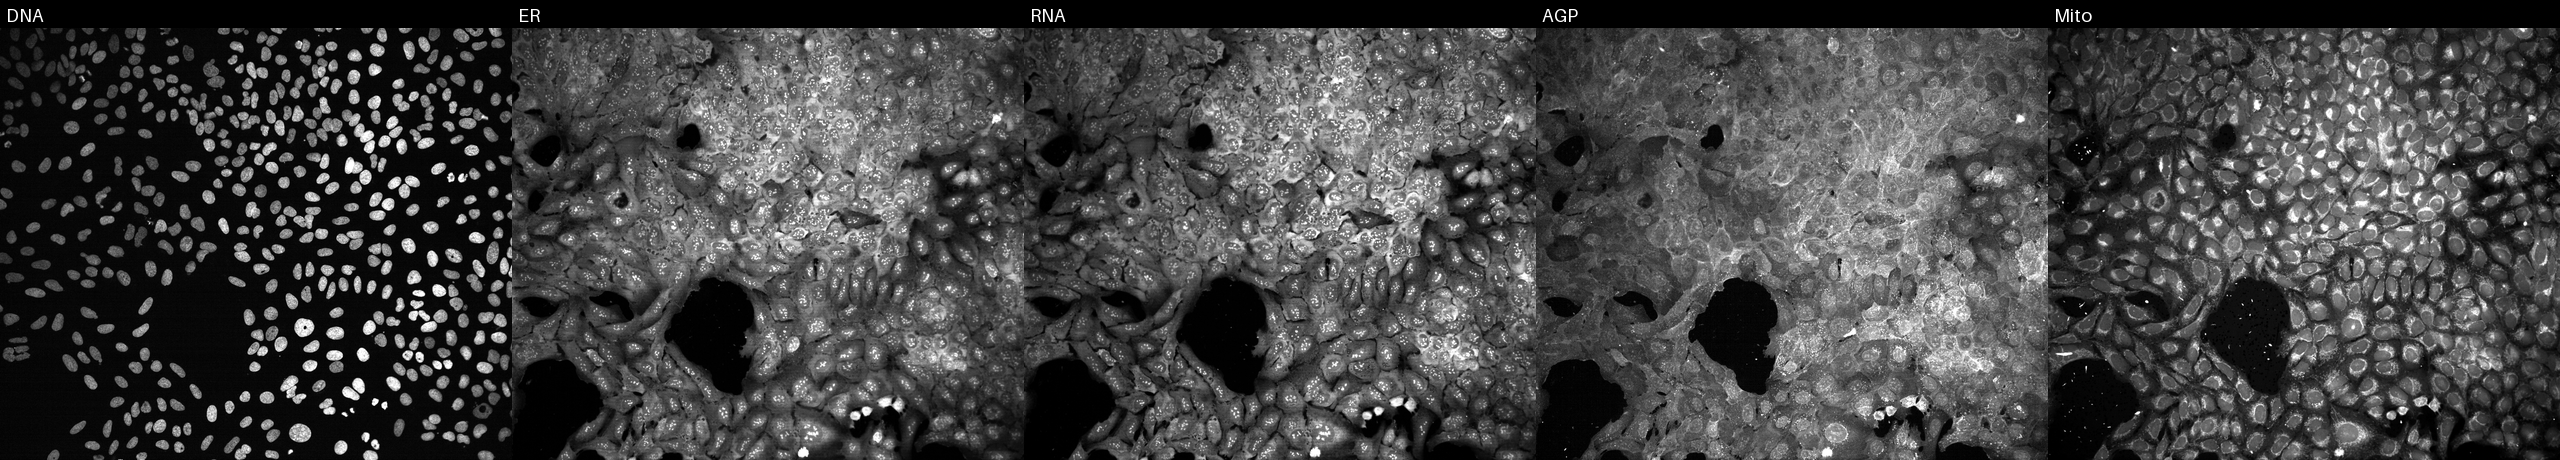
This image strip shows the five Cell Painting channels for a single field of U2OS cells treated with dexamethasone (positive-control compound) (JUMP id JCP2022_025848). Channels (left→right): Hoechst 33342, concanavalin A, SYTO 14, phalloidin and WGA, MitoTracker.